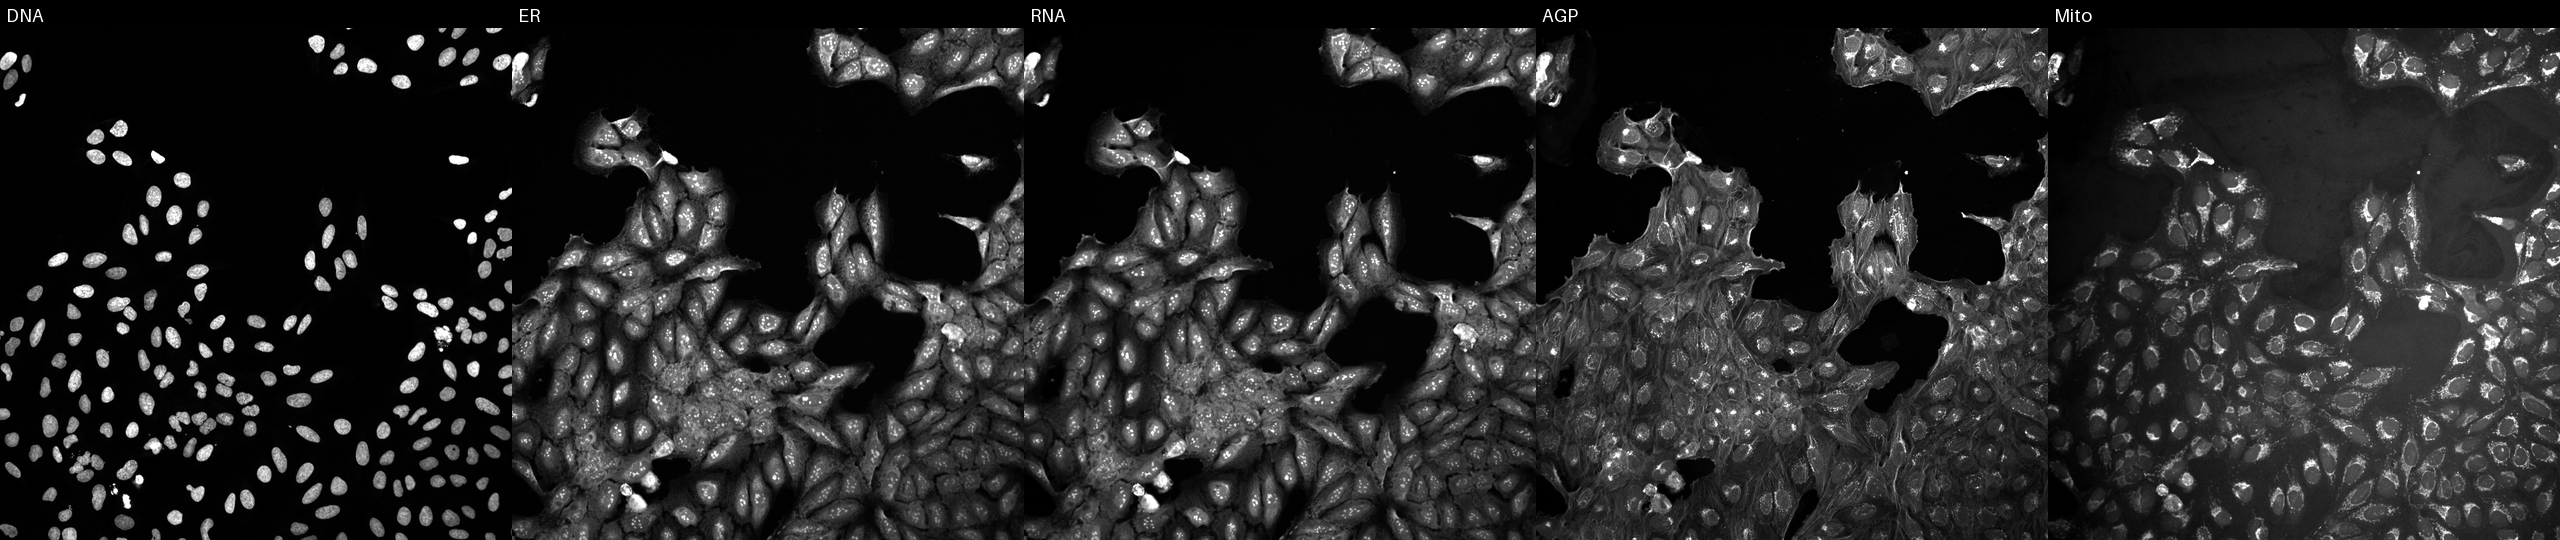
U2OS cells, Cell Painting assay, in an empty control well (no perturbation). Panels show, left to right, DNA, ER, RNA, AGP, and Mito. Each panel is percentile-stretched 16-bit fluorescence.